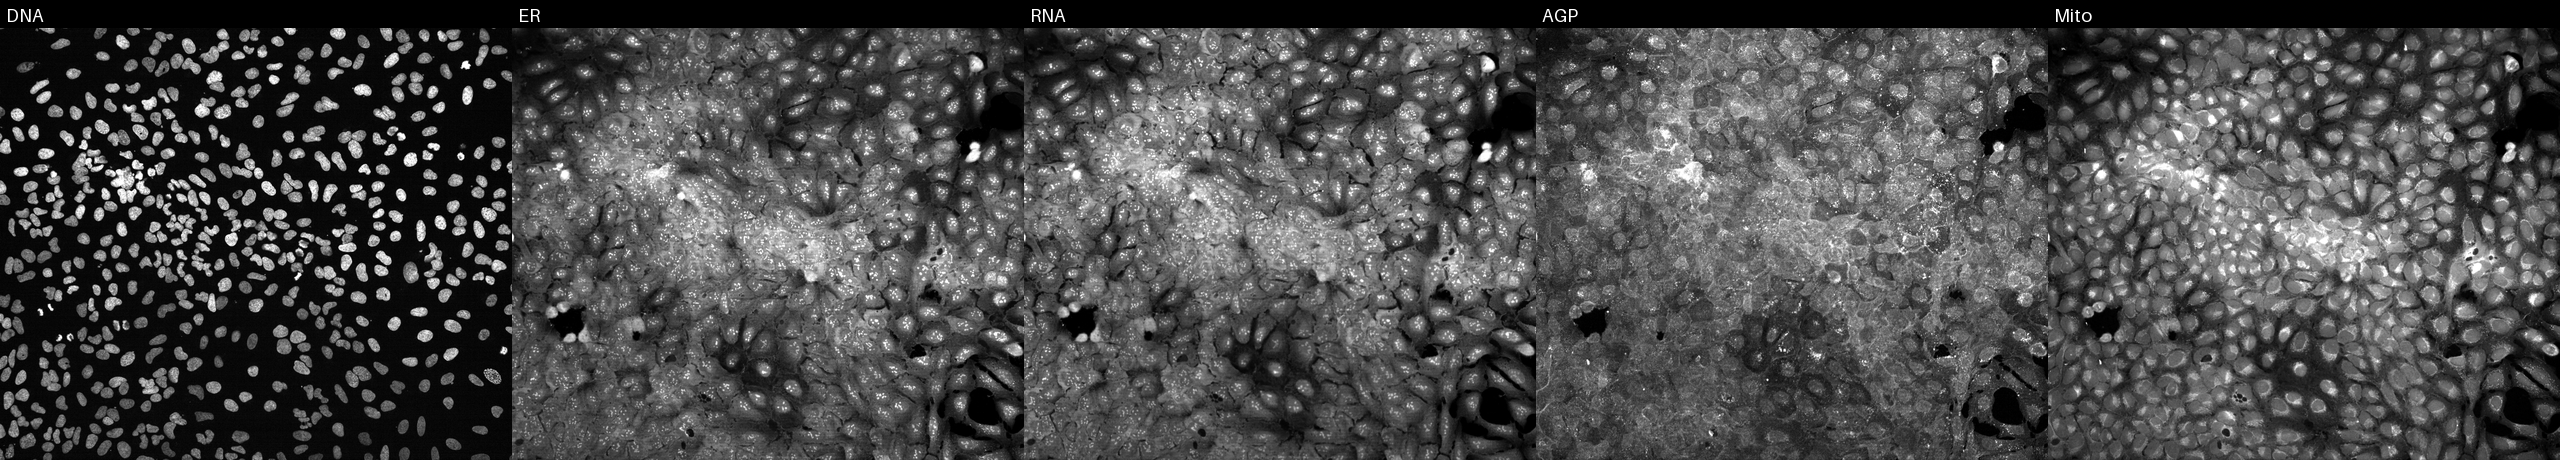
High-content fluorescence microscopy (Cell Painting). Cell line: U2OS. Perturbation: CRISPR-edited to disrupt VNN3. The five panels, left to right, show Hoechst 33342, concanavalin A, SYTO 14, phalloidin and WGA, MitoTracker.